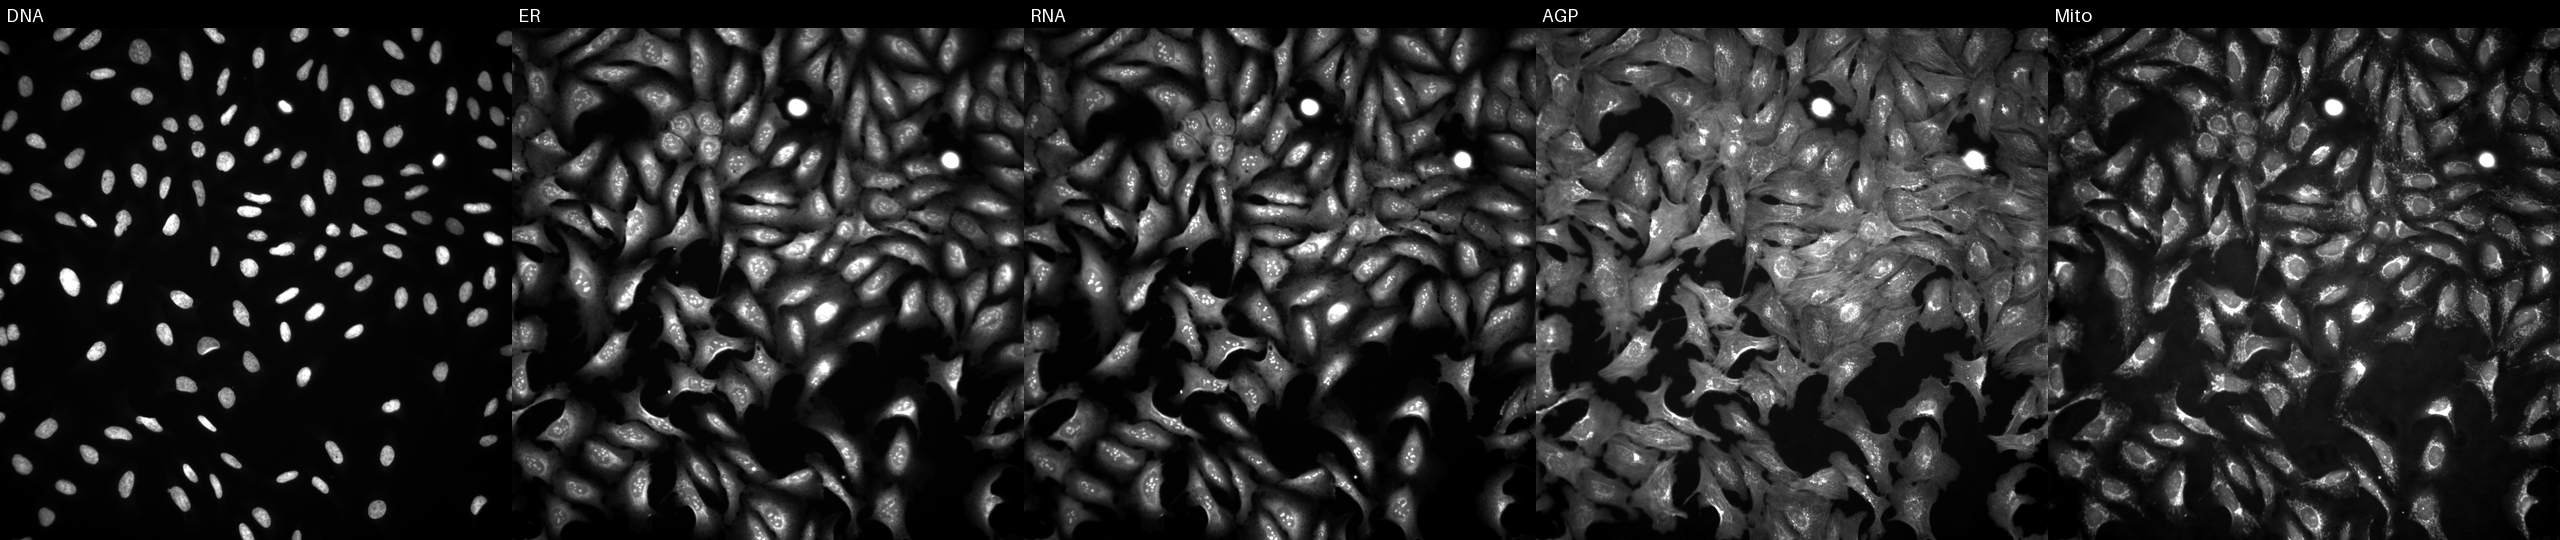
Five-channel Cell Painting image of U2OS cells overexpressing TESK1 via ORF transduction (JUMP id JCP2022_913882). Panels show, left to right, DNA, ER, RNA, AGP, and Mito.